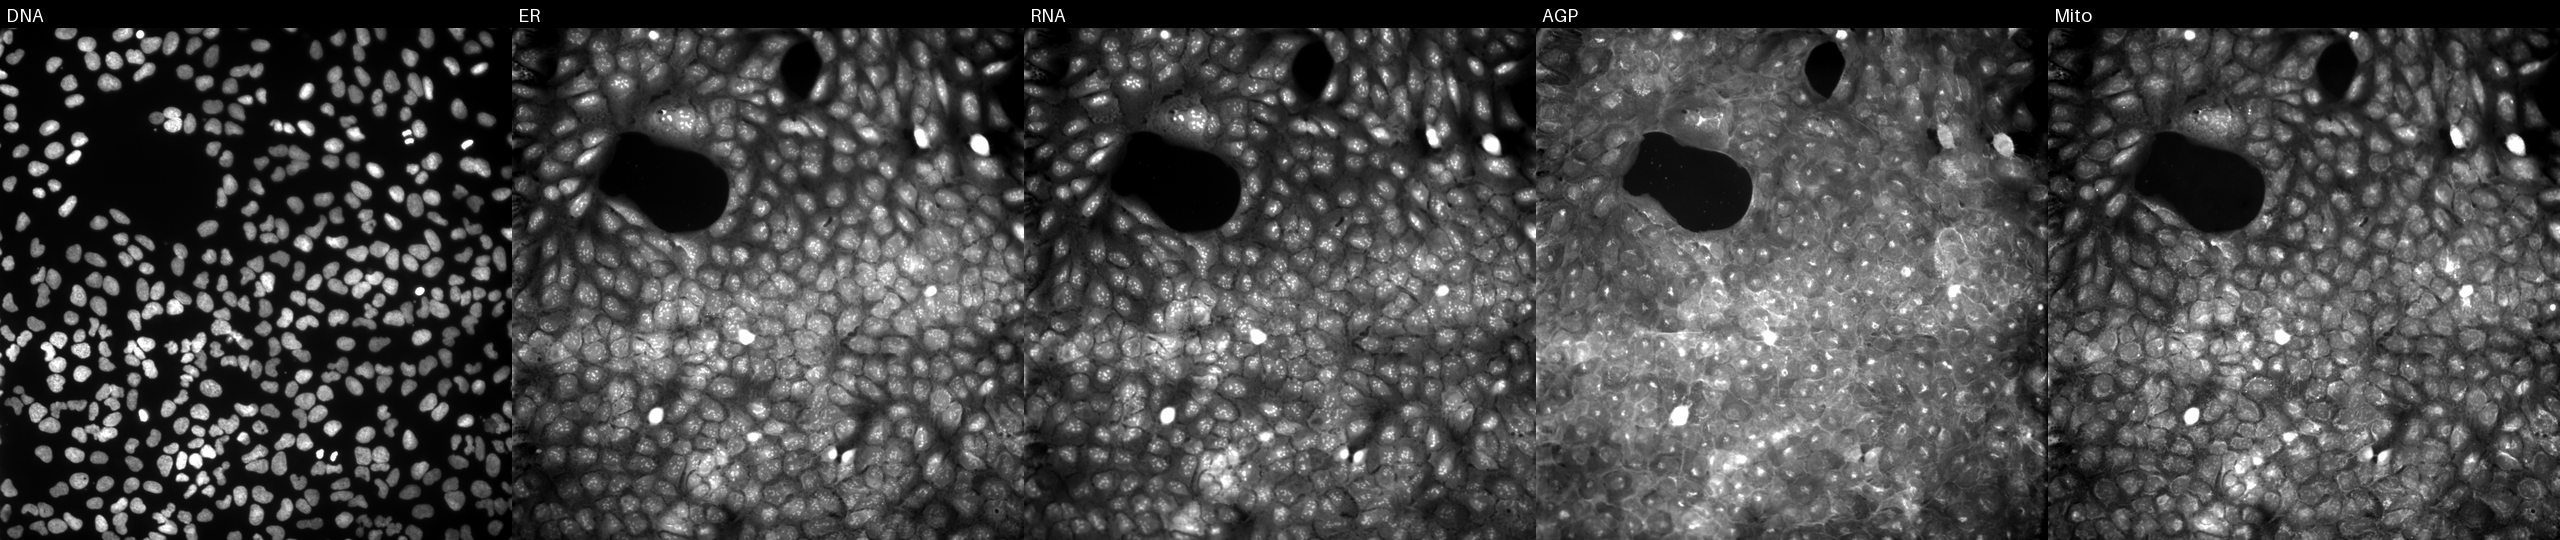
High-content fluorescence microscopy (Cell Painting). Cell line: U2OS. Perturbation: exposed to a small-molecule compound (InChIKey FNGFQOLPPXPHLI-UHFFFAOYSA-N). Channels (left→right): DNA, ER, RNA, AGP, and Mito. Source 9, plate GR00003382, well Z14.